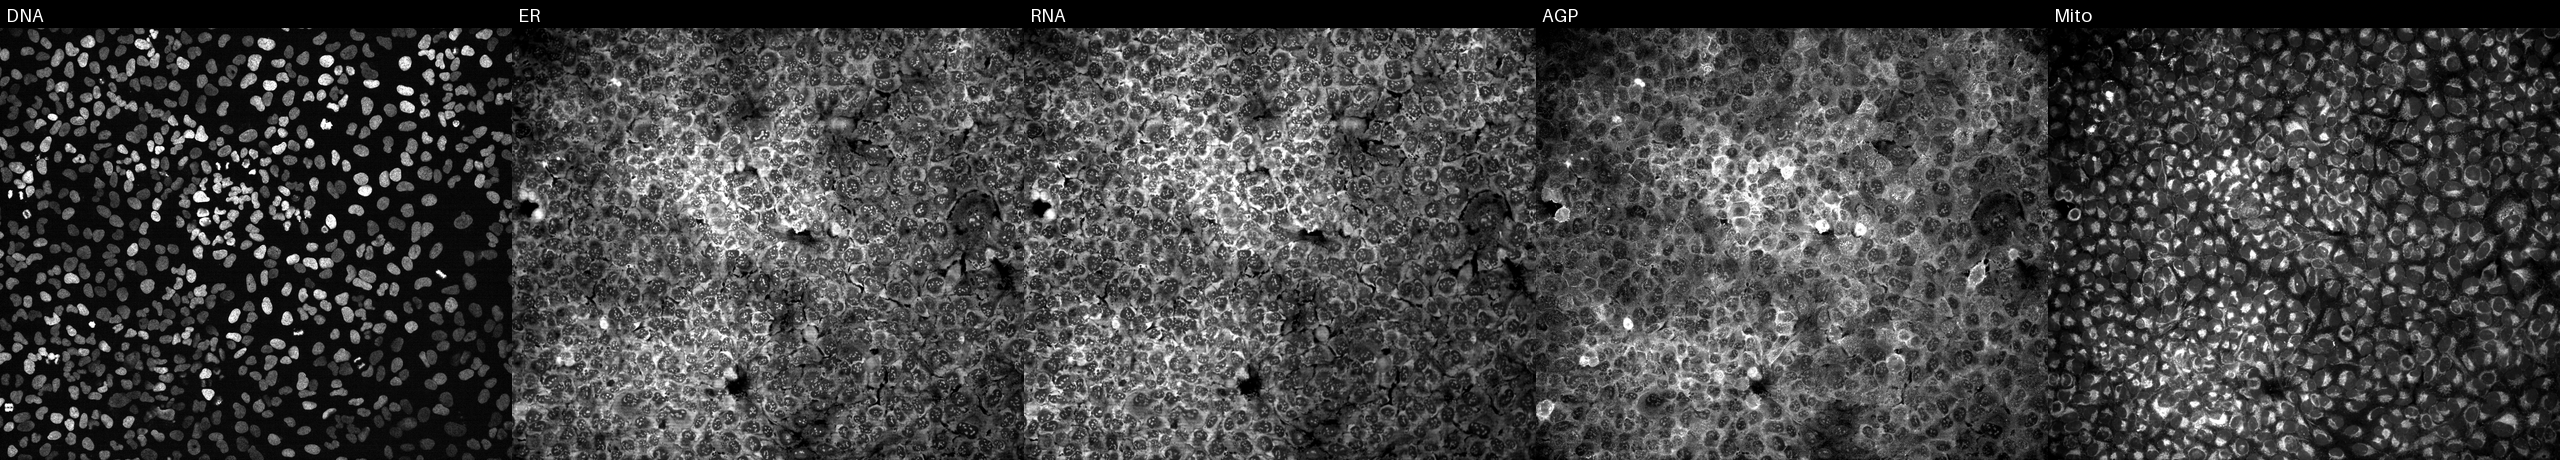
U2OS cells, Cell Painting assay, with a non-targeting CRISPR guide (negative control). Panels show, left to right, DNA (nuclei); ER (endoplasmic reticulum); RNA (nucleoli and cytoplasmic RNA); AGP (actin cytoskeleton, Golgi, and plasma membrane); Mito (mitochondria). Each panel is percentile-stretched 16-bit fluorescence. Source 13, plate CP-CC9-R4-03, well L23.